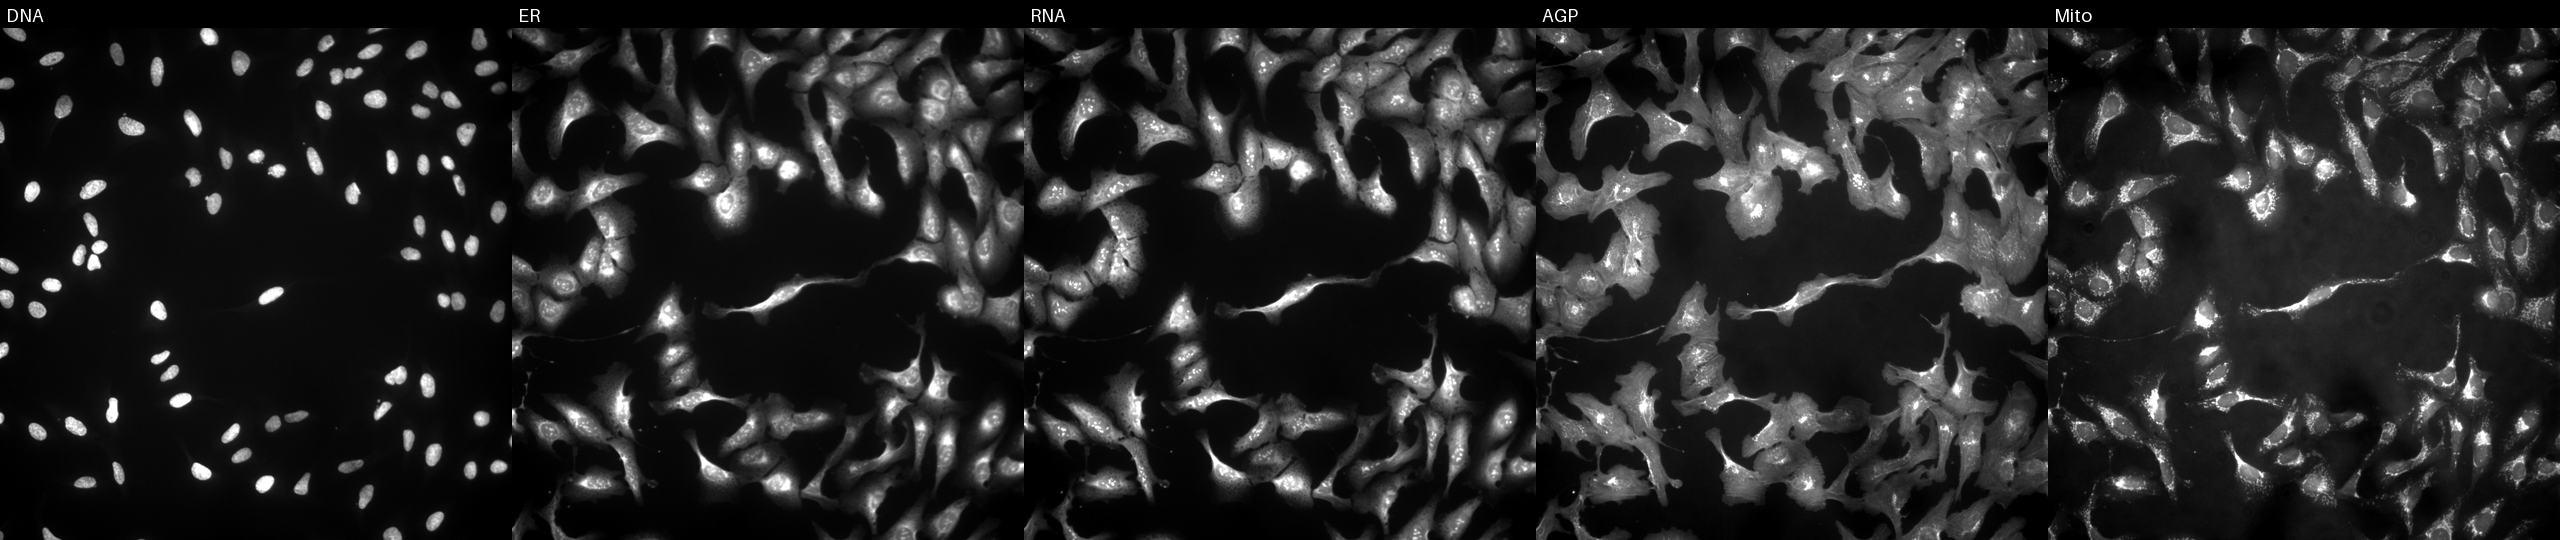
This image strip shows the five Cell Painting channels for a single field of U2OS cells transduced with an ORF construct for NEK11. Panels show, left to right, DNA (nuclei); ER (endoplasmic reticulum); RNA (nucleoli and cytoplasmic RNA); AGP (actin cytoskeleton, Golgi, and plasma membrane); Mito (mitochondria).